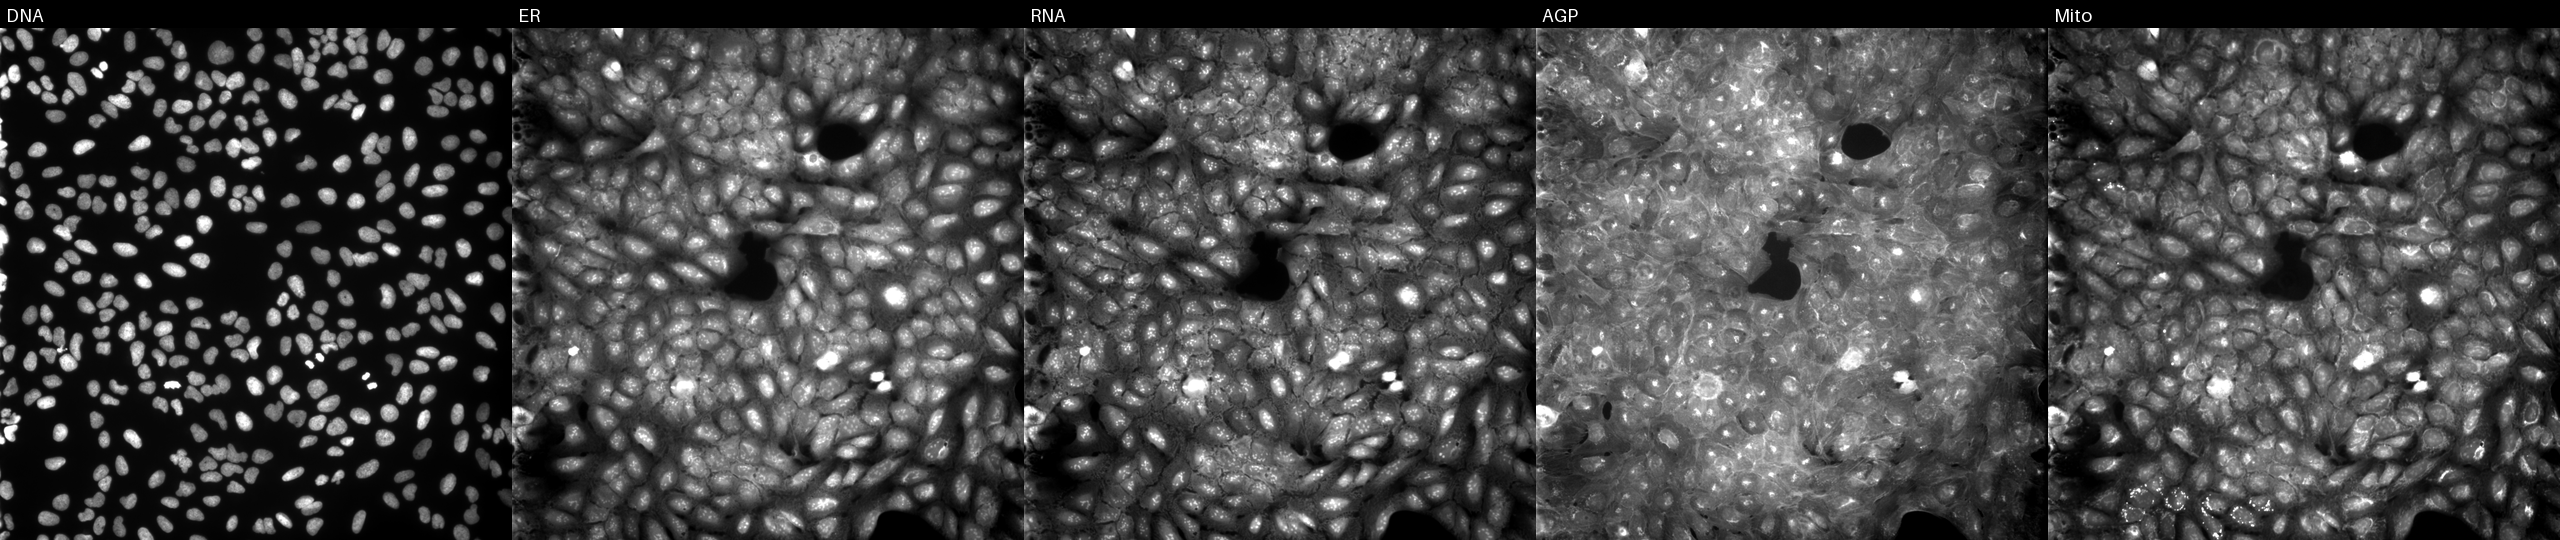
U2OS cells, Cell Painting assay, perturbed with a small-molecule compound (InChIKey JMIUEKWIOAEENT-UHFFFAOYSA-N) (JUMP id JCP2022_040734). Panels show, left to right, DNA (nuclei); ER (endoplasmic reticulum); RNA (nucleoli and cytoplasmic RNA); AGP (actin cytoskeleton, Golgi, and plasma membrane); Mito (mitochondria). Each panel is percentile-stretched 16-bit fluorescence. Source 9, plate GR00003381, well D22.